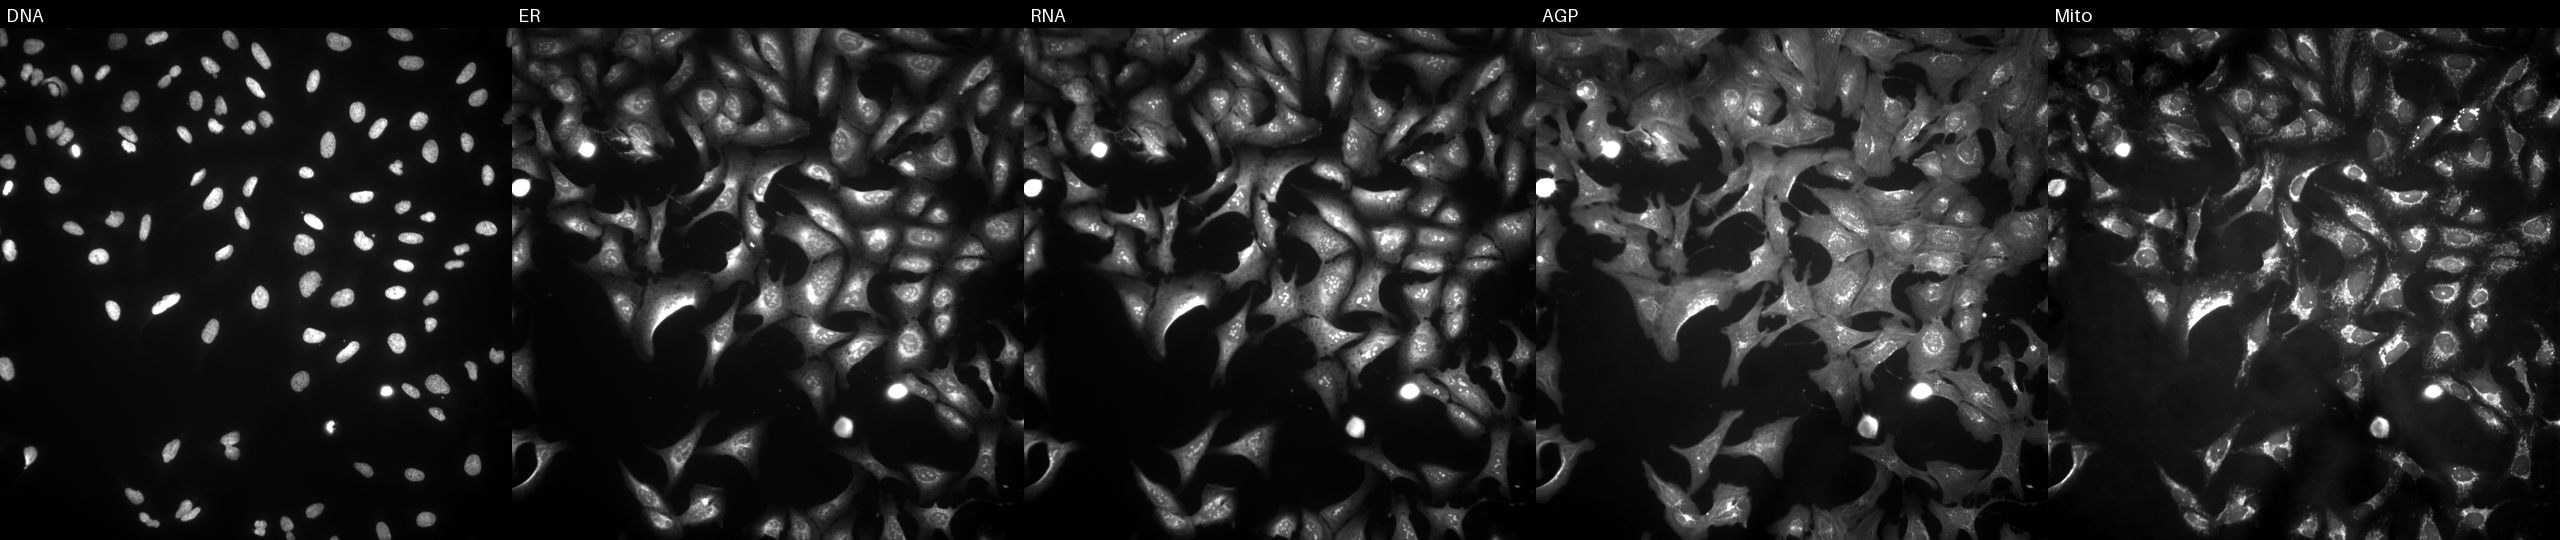
Five-channel Cell Painting image of U2OS cells overexpressing NCL via ORF transduction (JUMP id JCP2022_910242). From left to right: DNA, ER, RNA, AGP, and Mito.